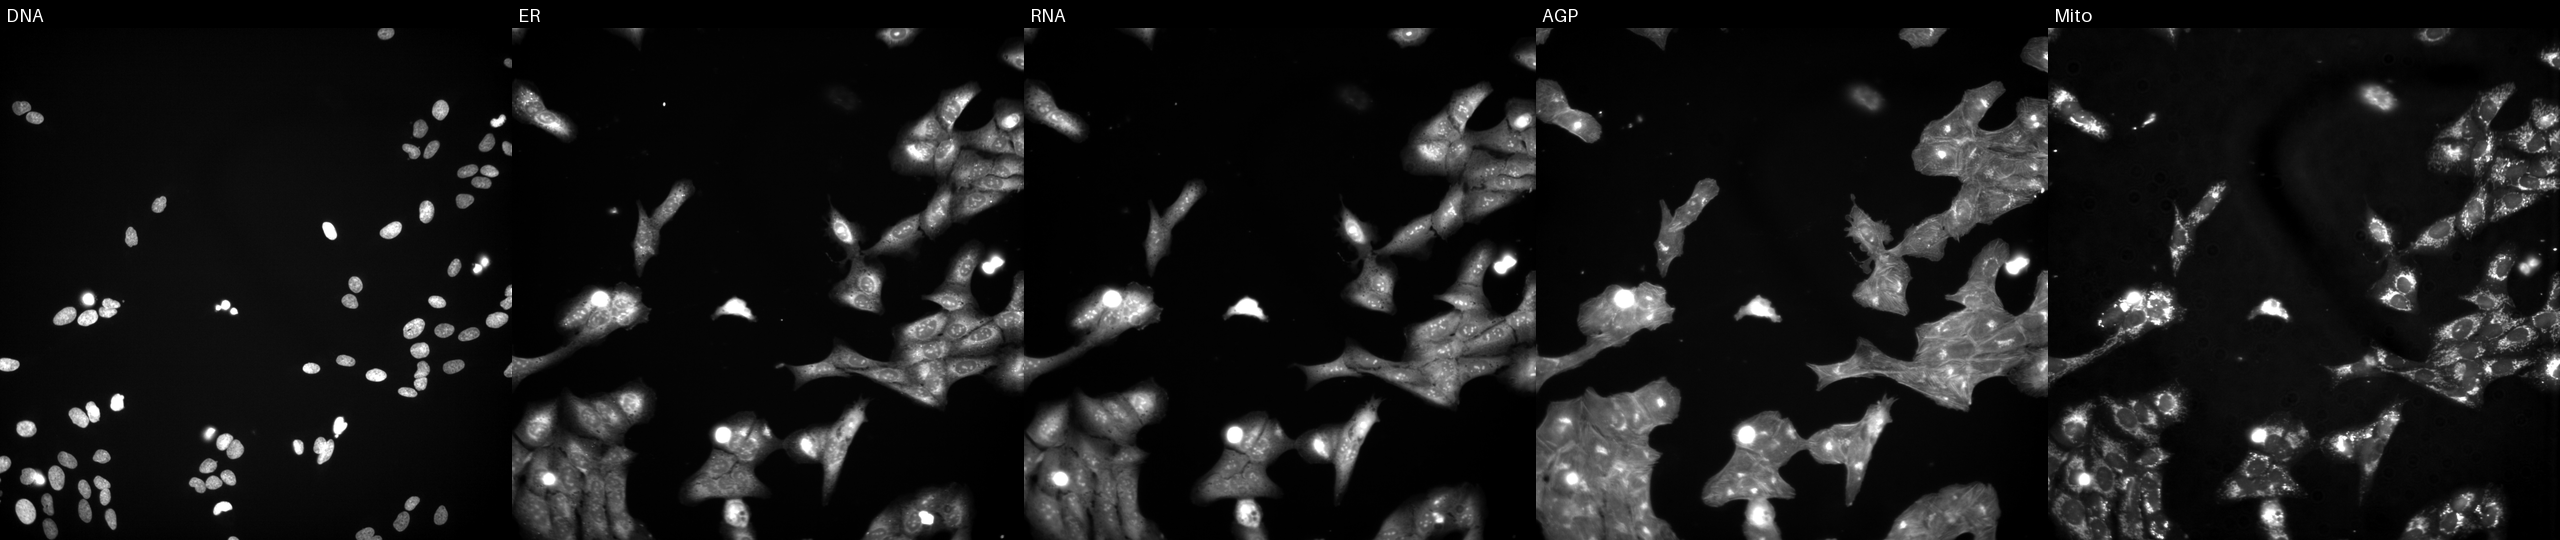
Five-channel Cell Painting image of U2OS cells exposed to a small-molecule compound (InChIKey UTBOEBCWXGDOGI-UHFFFAOYSA-N) [SMILES: C=C(NC(=O)C(=C)NC(=O)c1csc(C2=NC3c4csc(n4)C4NC(=O)c5csc(n5)C(C(C)(O)C(C)O)NC(=O)C5CSC(=N5)C(=CC)NC(=O)C(C(C)O)NC(=O)c5csc(n5)C3(CC2)NC(=O)C(C)NC(=O)C(=C)NC(=O)C(C)NC(=O)C(C(C)CC)Nc2ccc3c(c2O)NC(=CC3C(C)O)C(=O)OC4C)n1)C(N)=O] (JUMP id JCP2022_091373). The five panels, left to right, show DNA (nuclei); ER (endoplasmic reticulum); RNA (nucleoli and cytoplasmic RNA); AGP (actin cytoskeleton, Golgi, and plasma membrane); Mito (mitochondria).